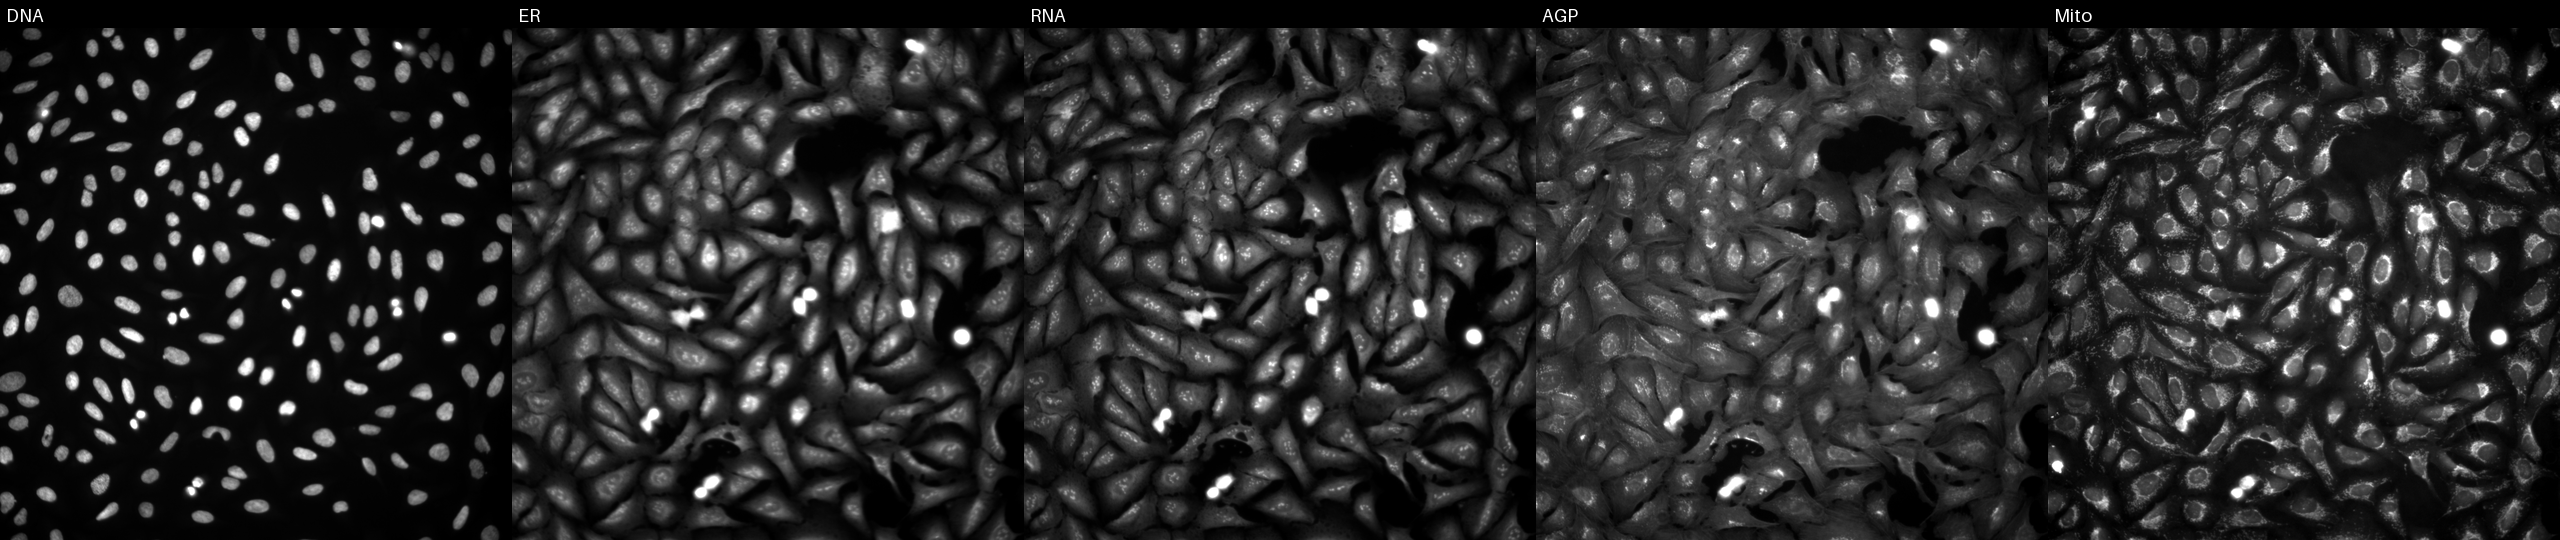
JUMP Cell Painting — ORF plate. U2OS cells with PLXNA4 overexpressed (ORF) (JUMP id JCP2022_908698). Panels show, left to right, DNA, ER, RNA, AGP, and Mito.